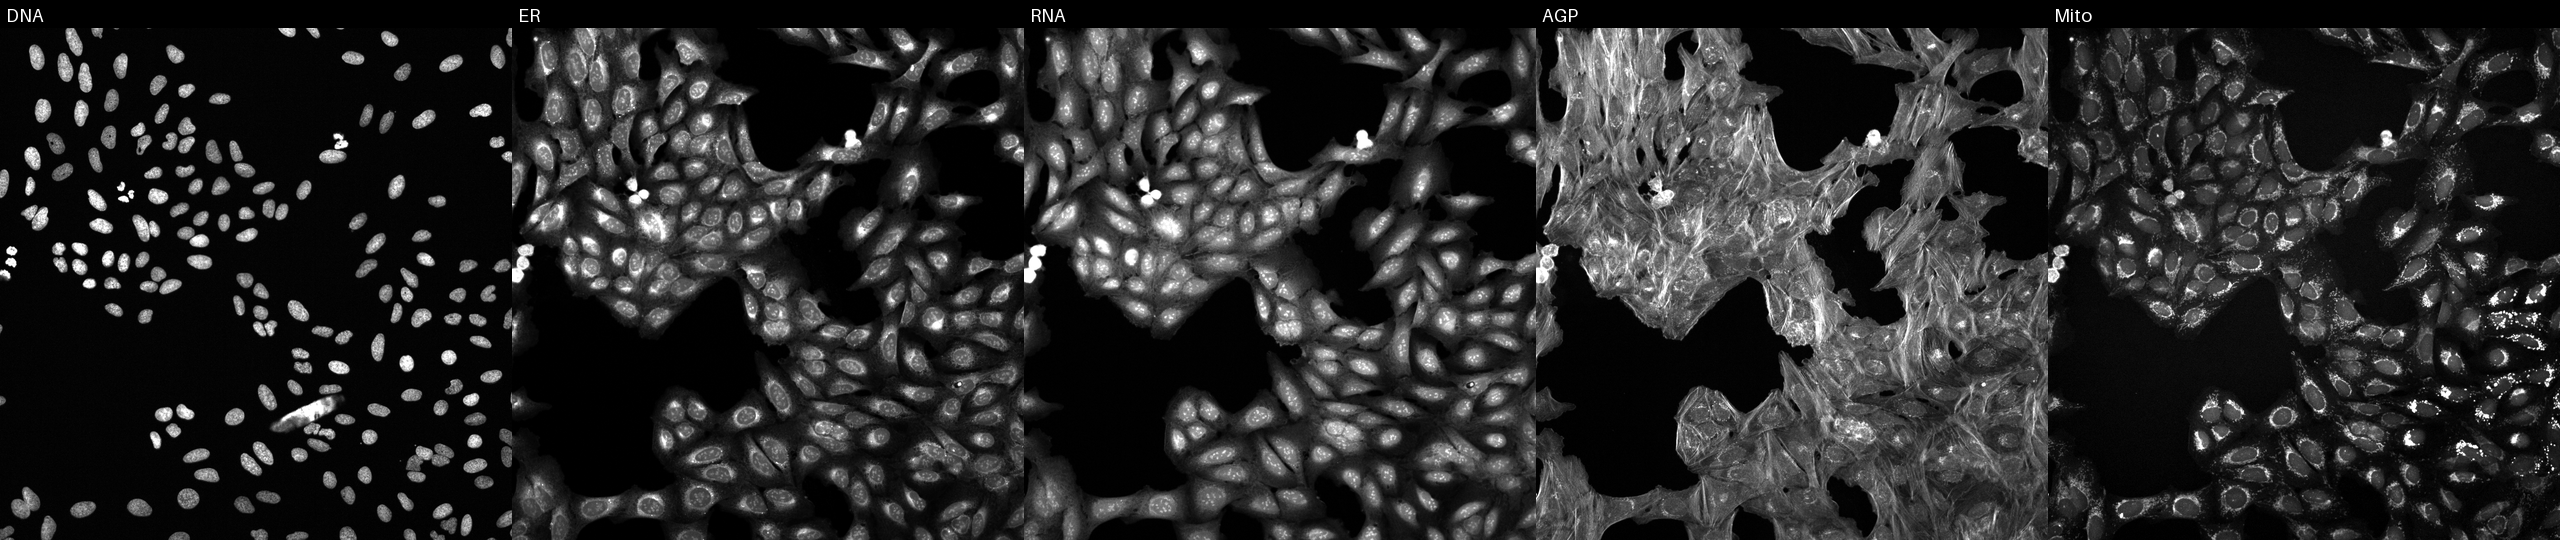
Five-channel Cell Painting image of U2OS cells perturbed with a small-molecule compound (InChIKey CXUCKELNYMZTRT-UHFFFAOYSA-N). From left to right: DNA (nuclei); ER (endoplasmic reticulum); RNA (nucleoli and cytoplasmic RNA); AGP (actin cytoskeleton, Golgi, and plasma membrane); Mito (mitochondria).